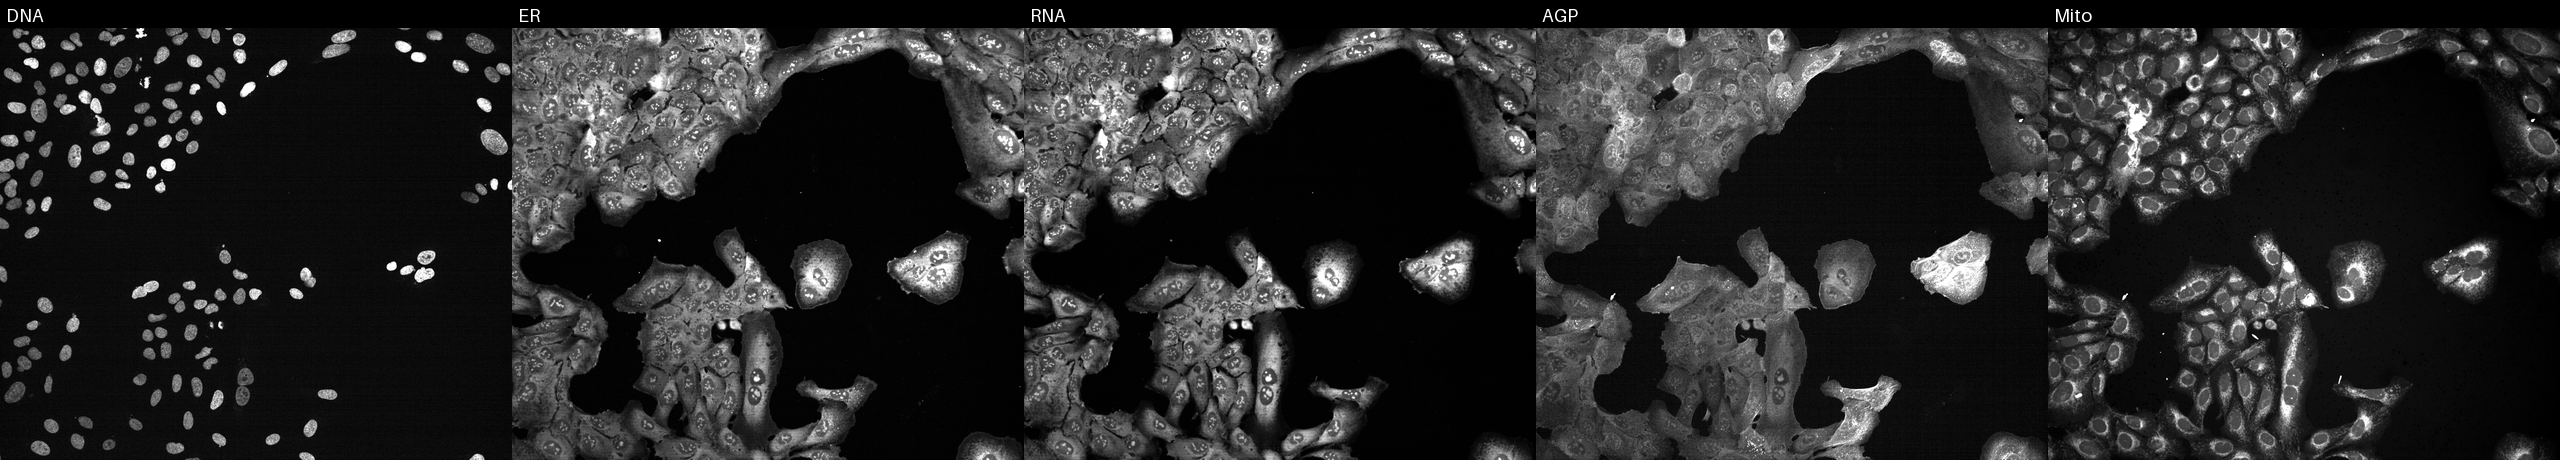
JUMP Cell Painting — CRISPR plate. U2OS cells CRISPR-edited to disrupt CYP21A2. Channels (left→right): Hoechst 33342, concanavalin A, SYTO 14, phalloidin and WGA, MitoTracker. Source 13, plate CP-CC9-R2-01, well P06.